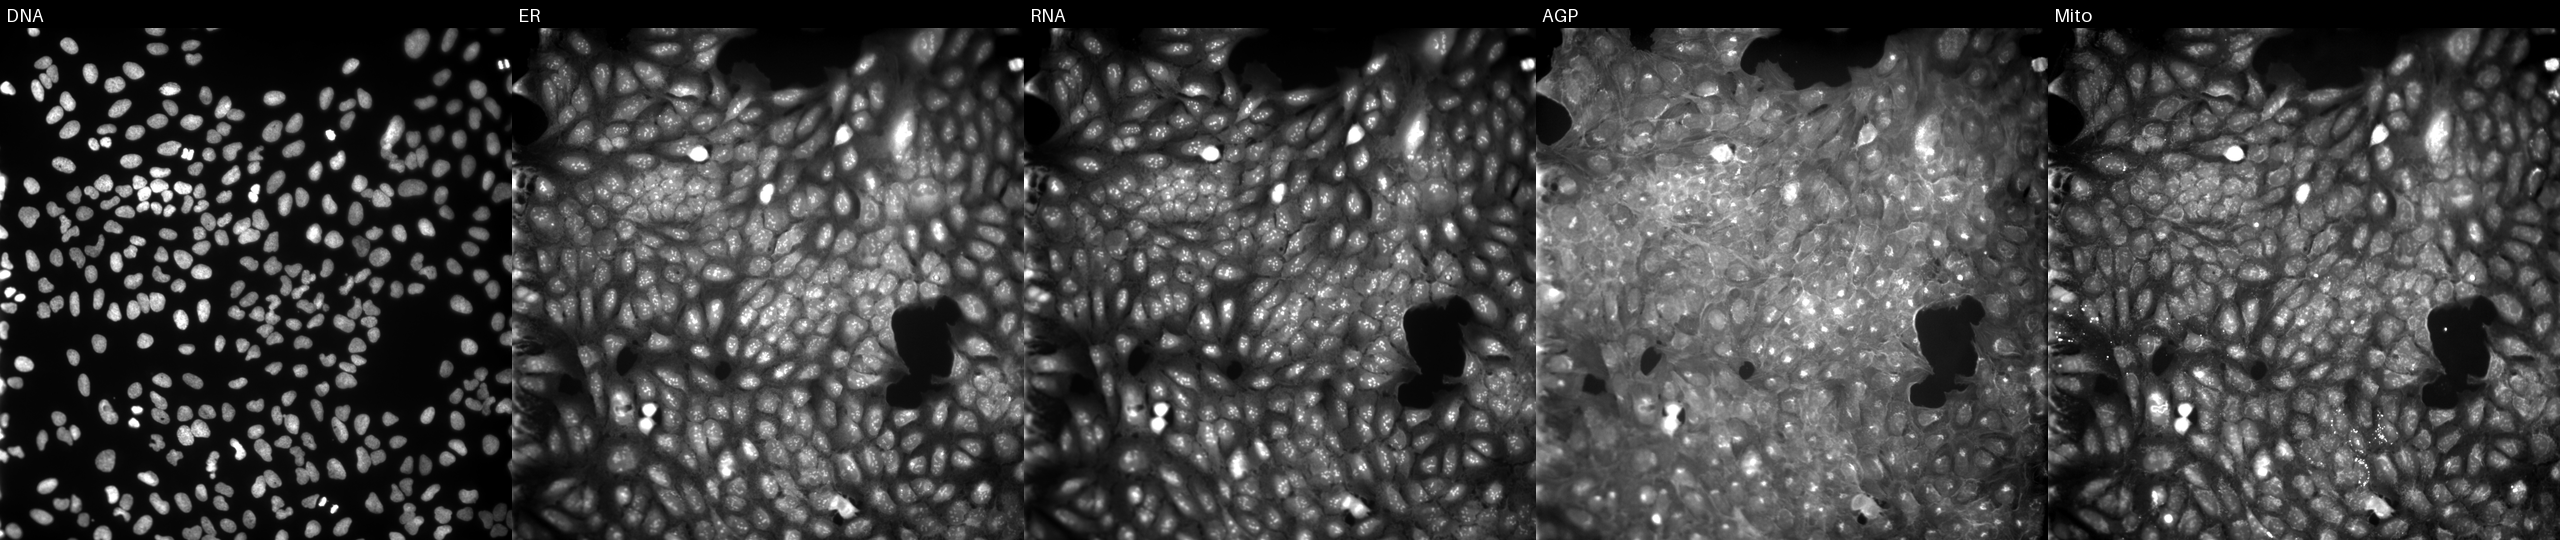
This image strip shows the five Cell Painting channels for a single field of U2OS cells exposed to a small-molecule compound (InChIKey NKXGKGPZUANCIU-UHFFFAOYSA-N) [SMILES: Cc1ccc(-n2c(C)cc(C(=S)N3CCOCC3)c2C)cc1C] (JUMP id JCP2022_059677). From left to right: DNA (nuclei); ER (endoplasmic reticulum); RNA (nucleoli and cytoplasmic RNA); AGP (actin cytoskeleton, Golgi, and plasma membrane); Mito (mitochondria).